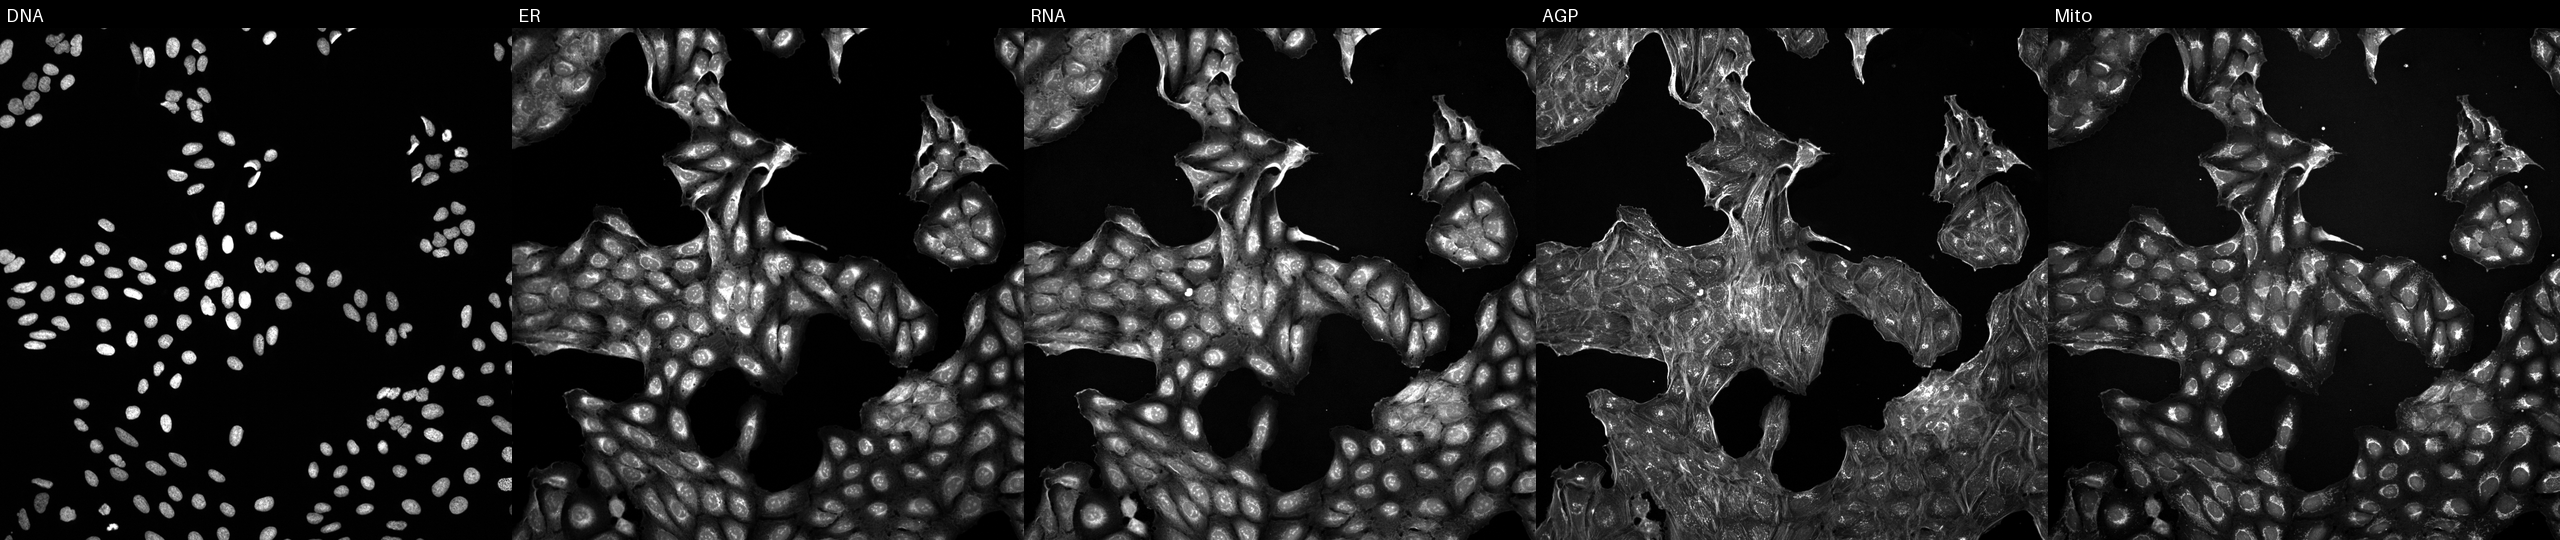
JUMP Cell Painting — TARGET2 plate. U2OS cells exposed to a small-molecule compound (InChIKey GUUGZPSUOTWOMD-UHFFFAOYSA-N) [SMILES: Oc1ccc(C(O)O)[nH]1] (JUMP id JCP2022_027911). Channels (left→right): Hoechst 33342, concanavalin A, SYTO 14, phalloidin and WGA, MitoTracker. Source 5, plate ACPJUM051, well A06.